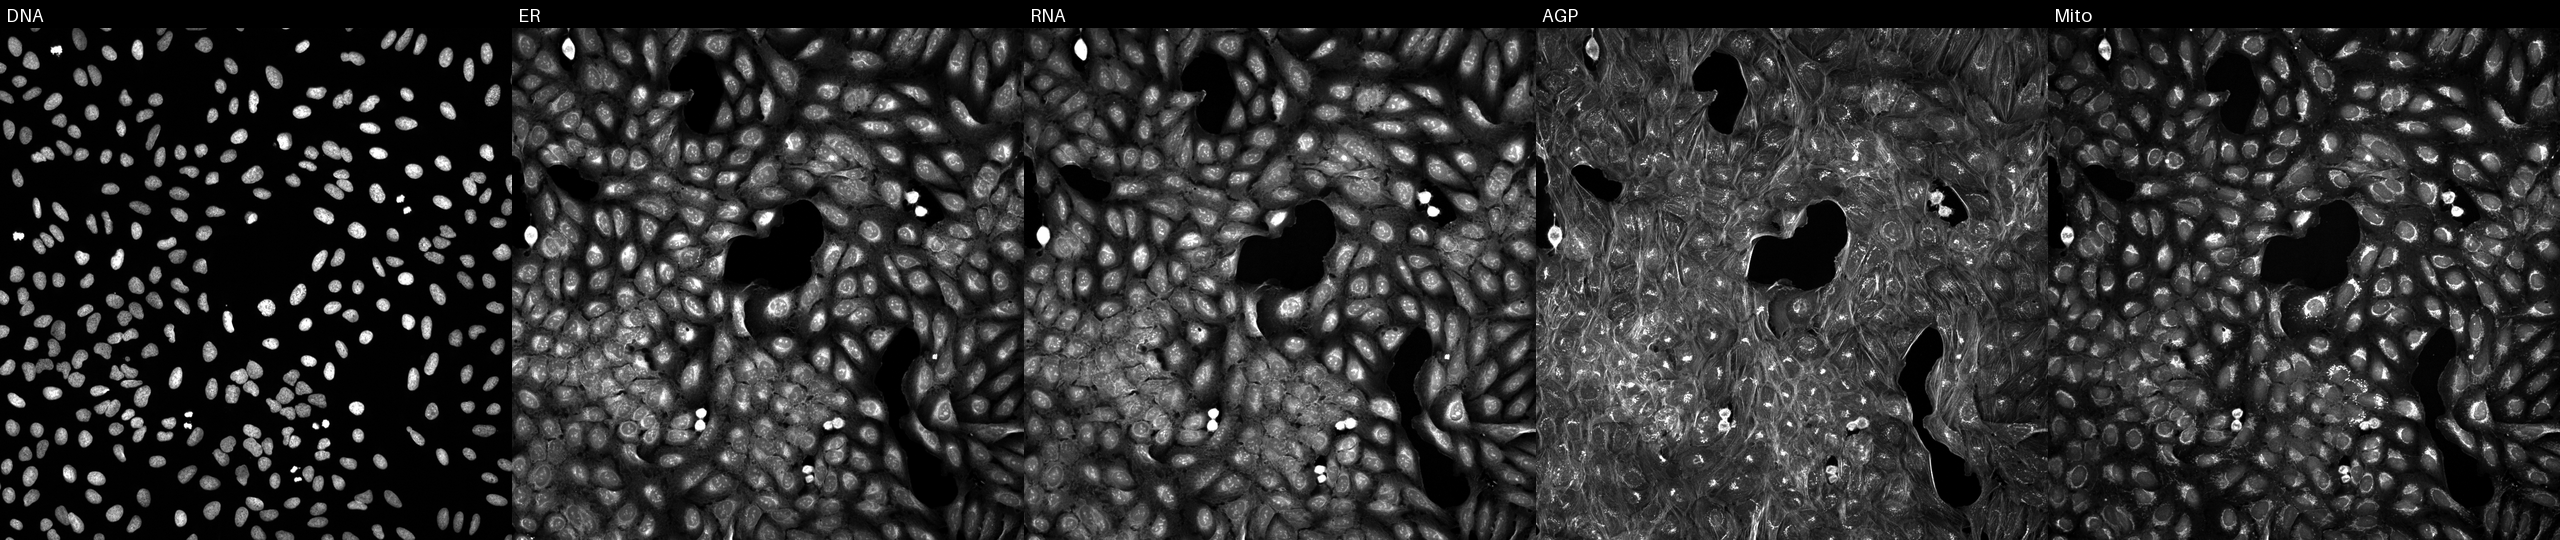
High-content fluorescence microscopy (Cell Painting). Cell line: U2OS. Perturbation: treated with a small-molecule compound (InChIKey QNQZWEGMKJBHEM-UHFFFAOYSA-N). The five panels, left to right, show Hoechst 33342, concanavalin A, SYTO 14, phalloidin and WGA, MitoTracker.